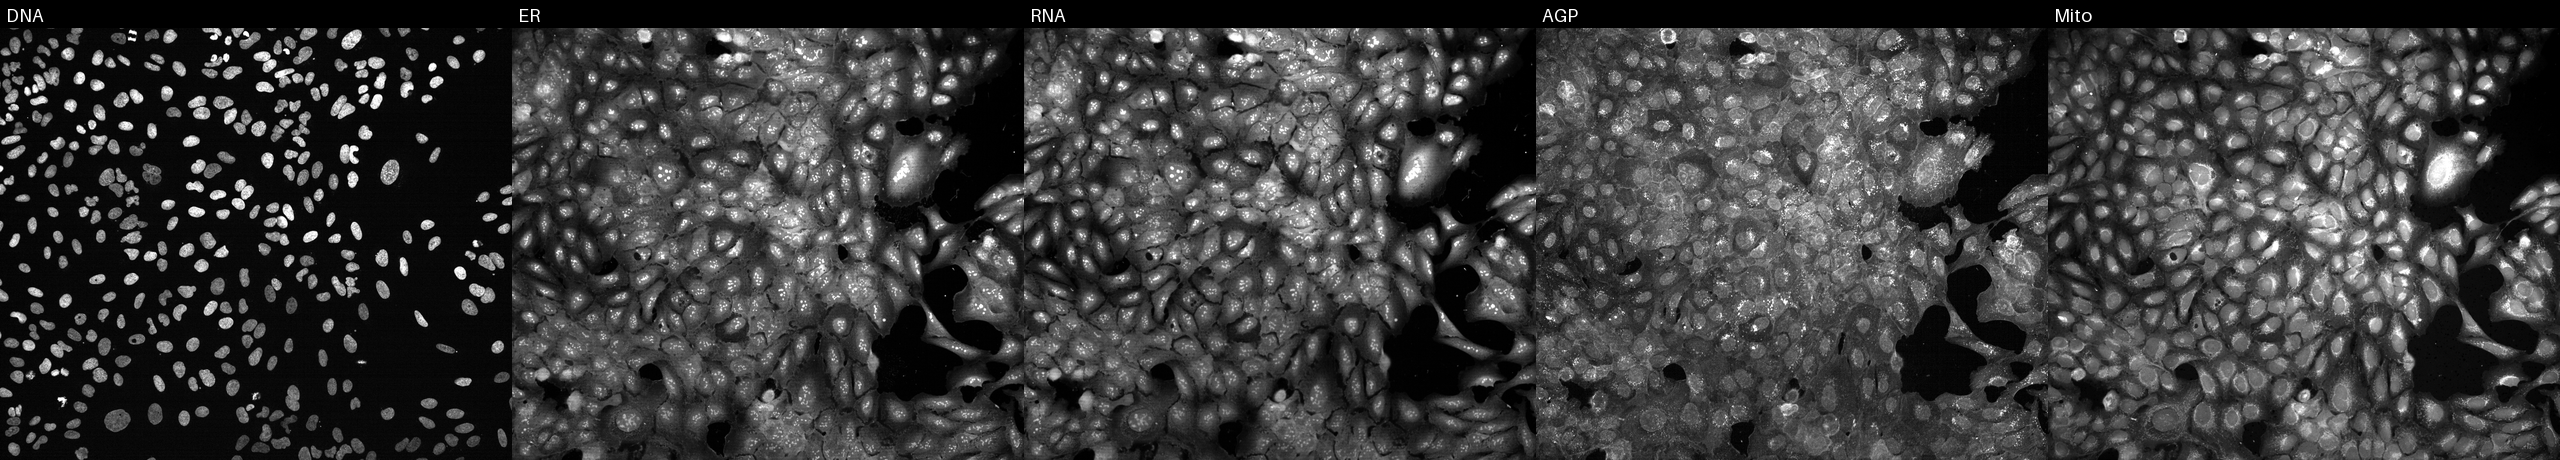
Five-channel Cell Painting image of U2OS cells following CRISPR knockout of GPX3 (JUMP id JCP2022_802884). Panels show, left to right, DNA (nuclei); ER (endoplasmic reticulum); RNA (nucleoli and cytoplasmic RNA); AGP (actin cytoskeleton, Golgi, and plasma membrane); Mito (mitochondria).